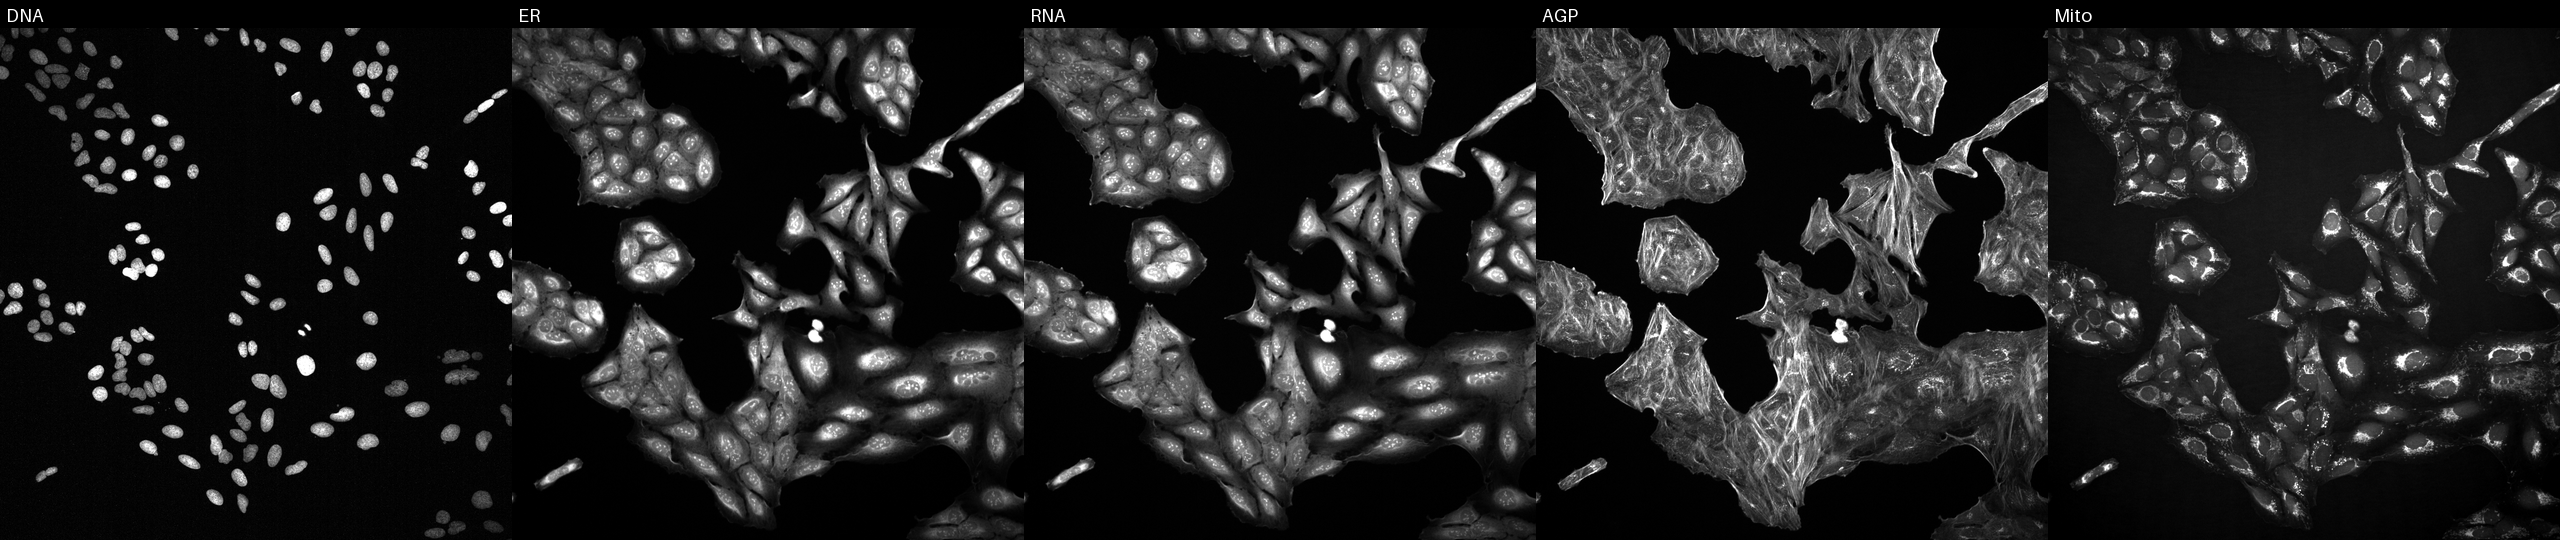
Five-channel Cell Painting image of U2OS cells exposed to a small-molecule compound (InChIKey MNKZZBZZELZWKW-UHFFFAOYSA-N) (JUMP id JCP2022_055283). Channels (left→right): DNA (nuclei); ER (endoplasmic reticulum); RNA (nucleoli and cytoplasmic RNA); AGP (actin cytoskeleton, Golgi, and plasma membrane); Mito (mitochondria). Source 2, plate 1053601763, well D11.